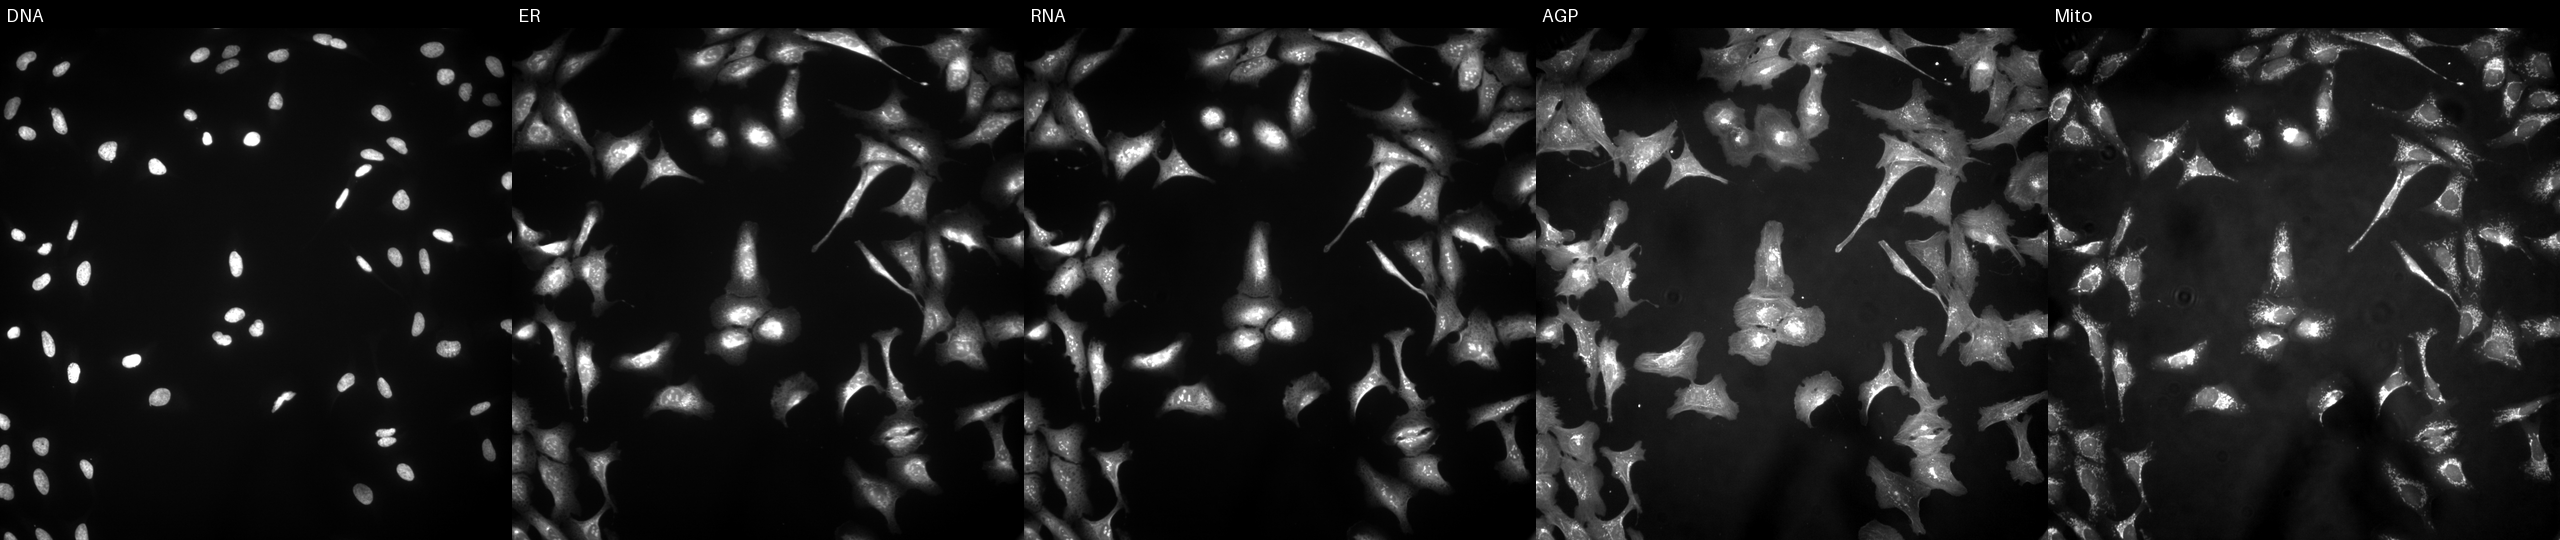
U2OS cells, Cell Painting assay, transduced with an ORF construct for FIBCD1. From left to right: Hoechst 33342, concanavalin A, SYTO 14, phalloidin and WGA, MitoTracker. Each panel is percentile-stretched 16-bit fluorescence.